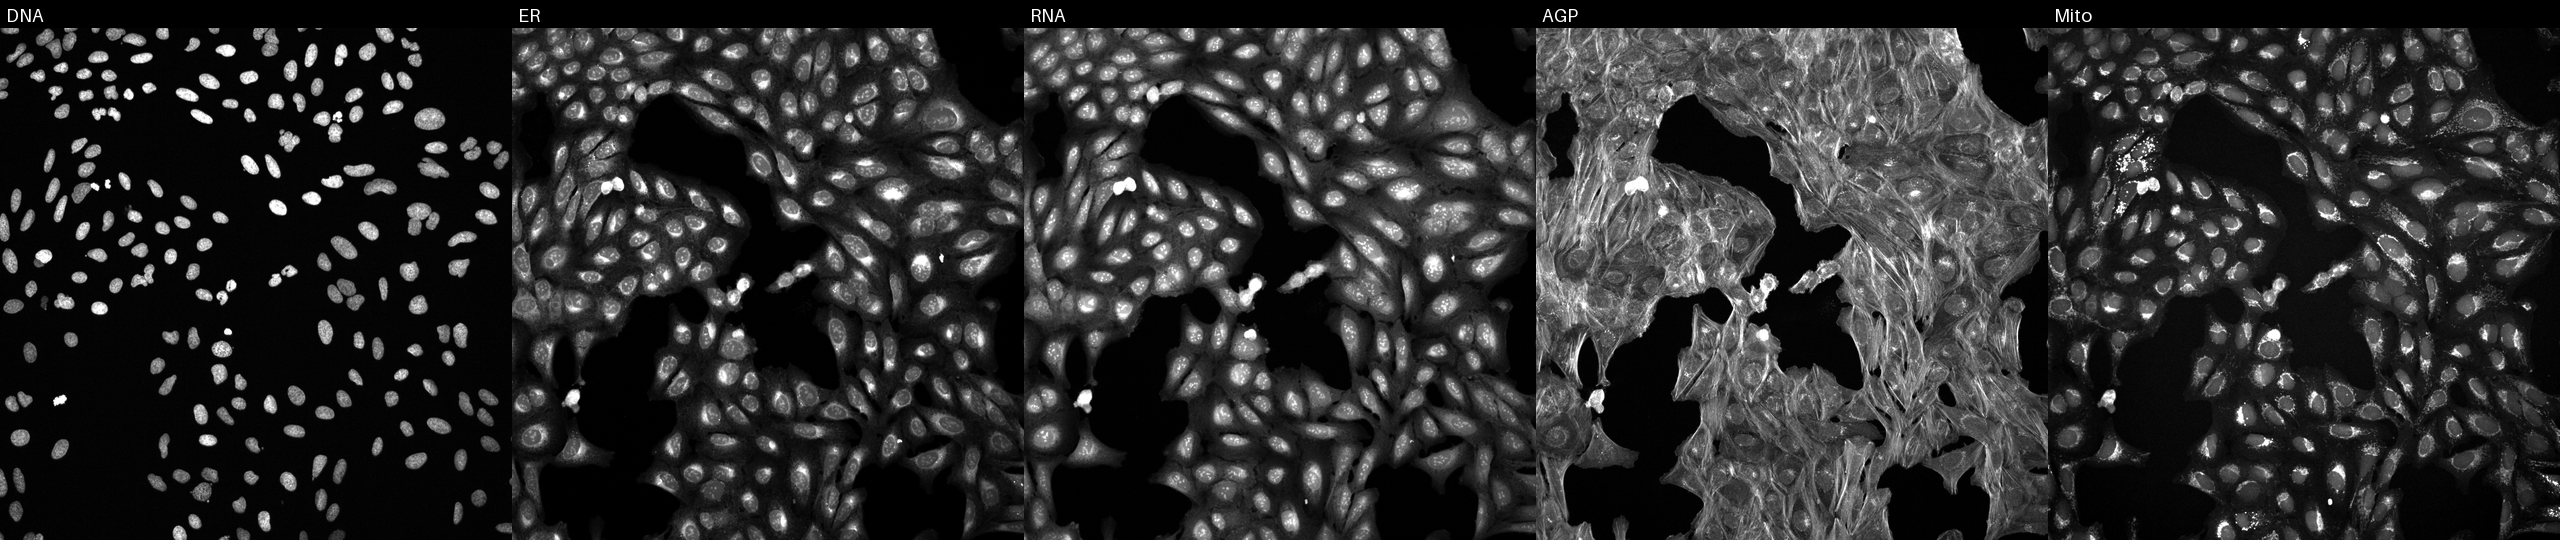
JUMP Cell Painting — COMPOUND plate. U2OS cells exposed to a small-molecule compound (InChIKey DZTXTUVSIFHHLD-UHFFFAOYSA-N). From left to right: DNA, ER, RNA, AGP, and Mito. Source 6, plate 110000293083, well H15.